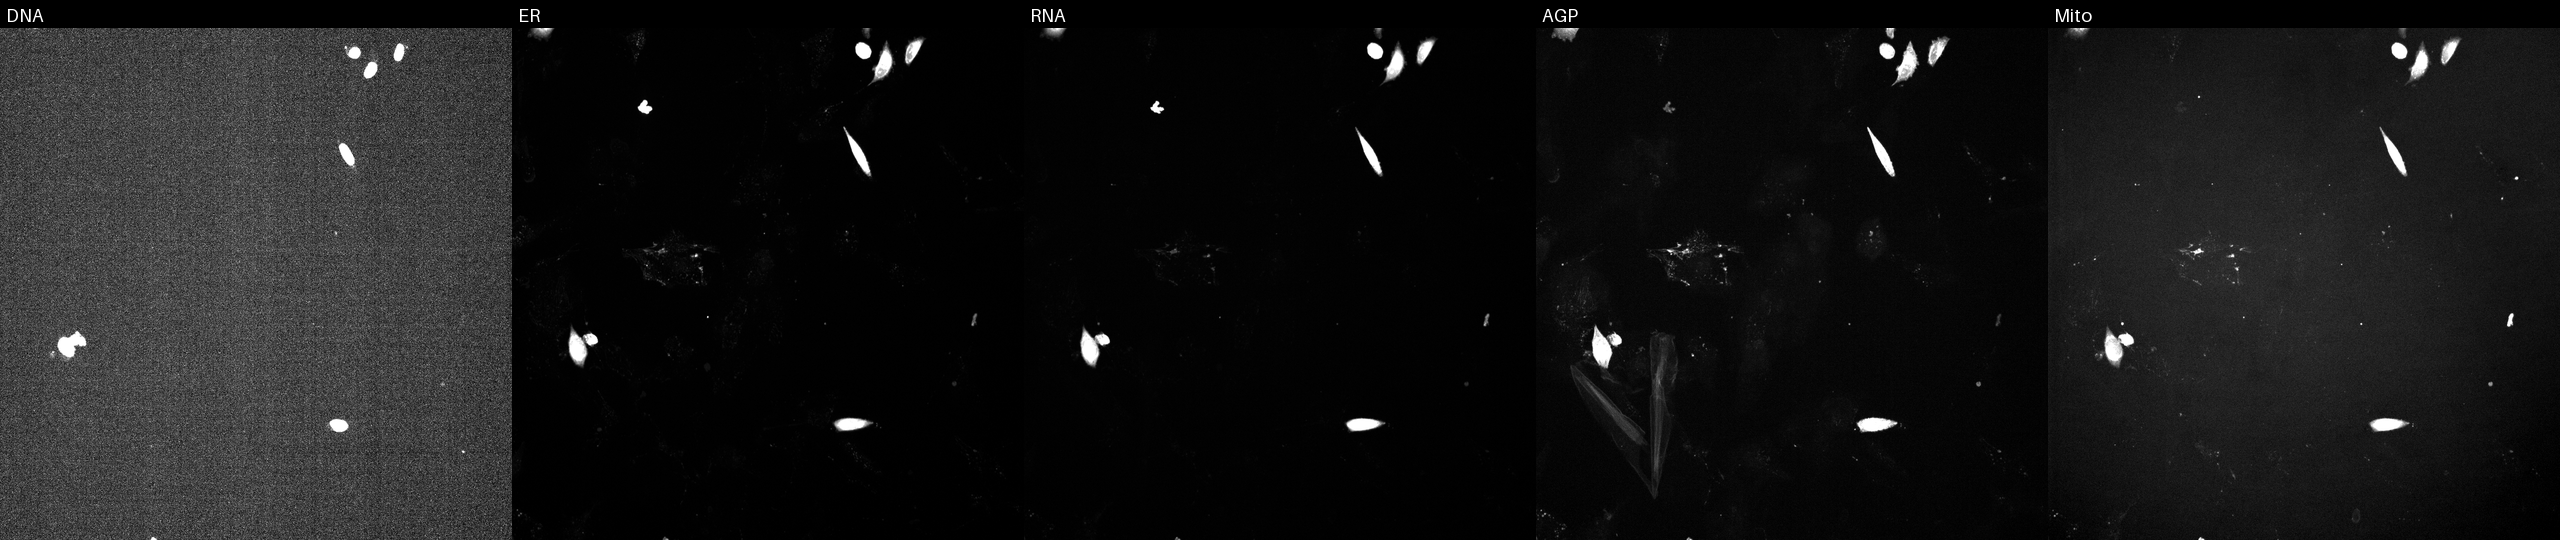
Panels show, left to right, DNA, ER, RNA, AGP, and Mito. U2OS osteosarcoma cells treated with a small-molecule compound (InChIKey SOOPLNPQGWJZHY-UHFFFAOYSA-N). Cell Painting assay, JUMP-CP dataset. Source 6, plate 110000293081, well L06.